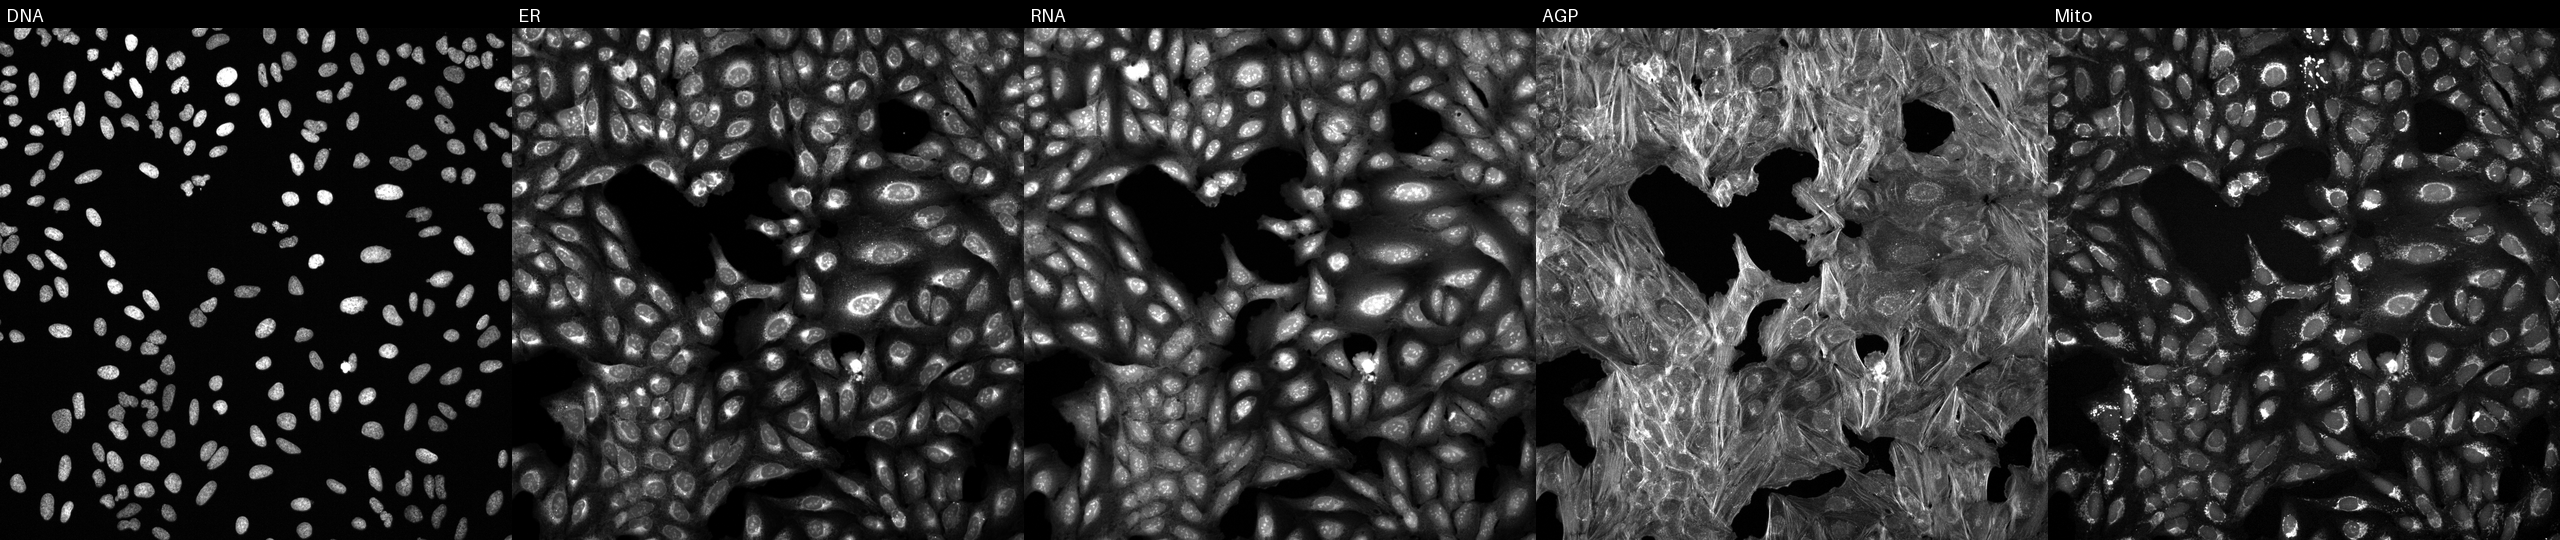
This image strip shows the five Cell Painting channels for a single field of U2OS cells exposed to a small-molecule compound (InChIKey XTXFWDPXZVICQD-UHFFFAOYSA-N) (JUMP id JCP2022_106002). The five panels, left to right, show DNA (nuclei); ER (endoplasmic reticulum); RNA (nucleoli and cytoplasmic RNA); AGP (actin cytoskeleton, Golgi, and plasma membrane); Mito (mitochondria).